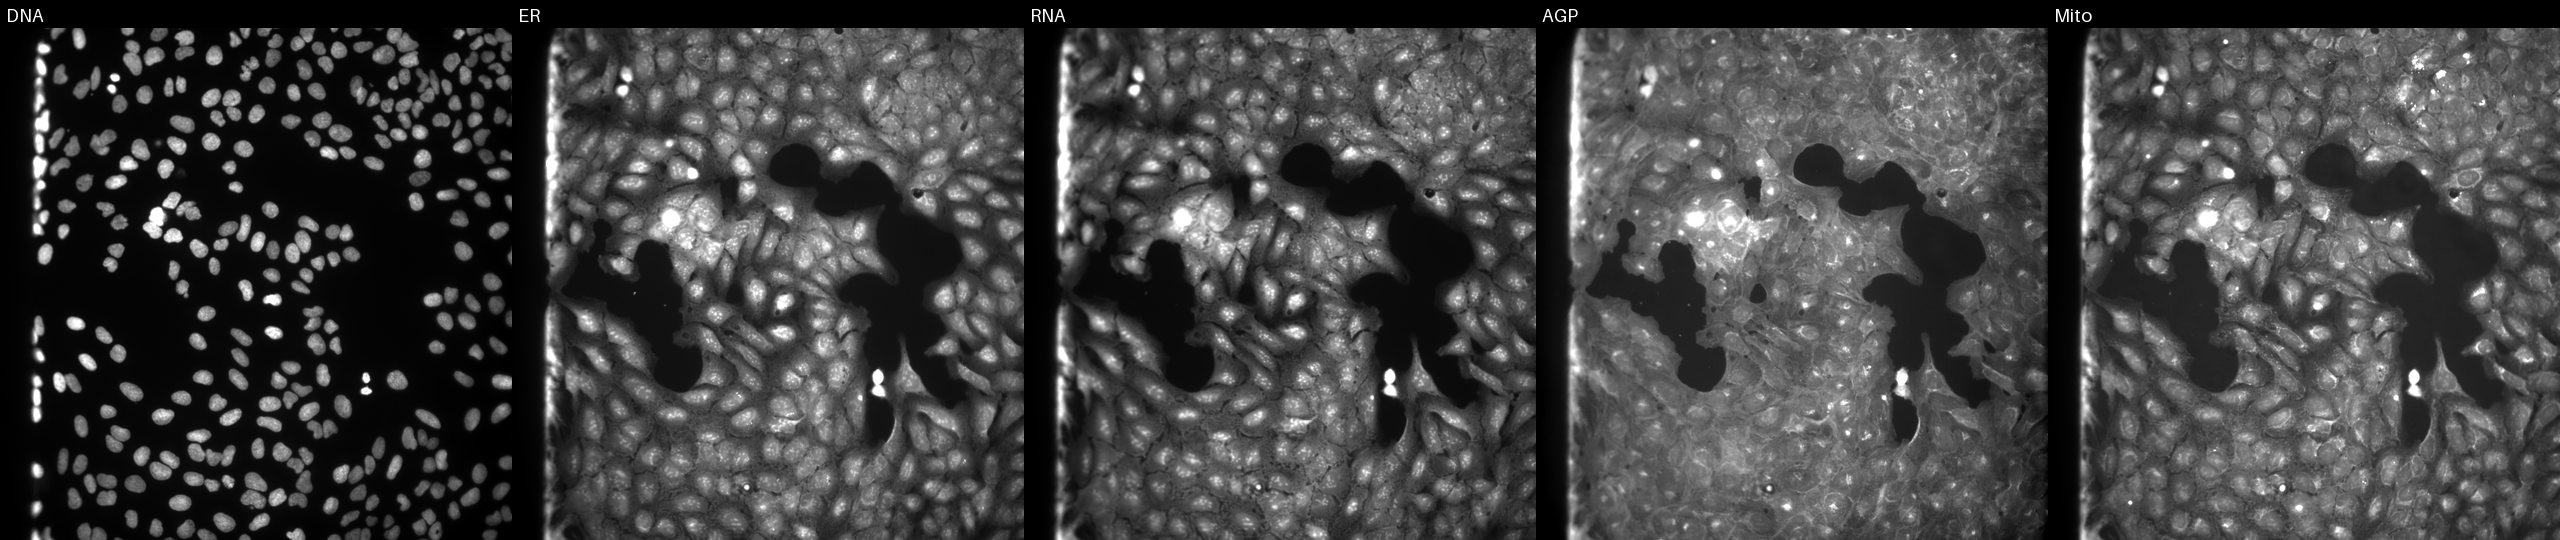
From left to right: DNA, ER, RNA, AGP, and Mito. U2OS osteosarcoma cells exposed to the positive-control compound aloxistatin (JUMP id JCP2022_085227). Cell Painting assay, JUMP-CP dataset.